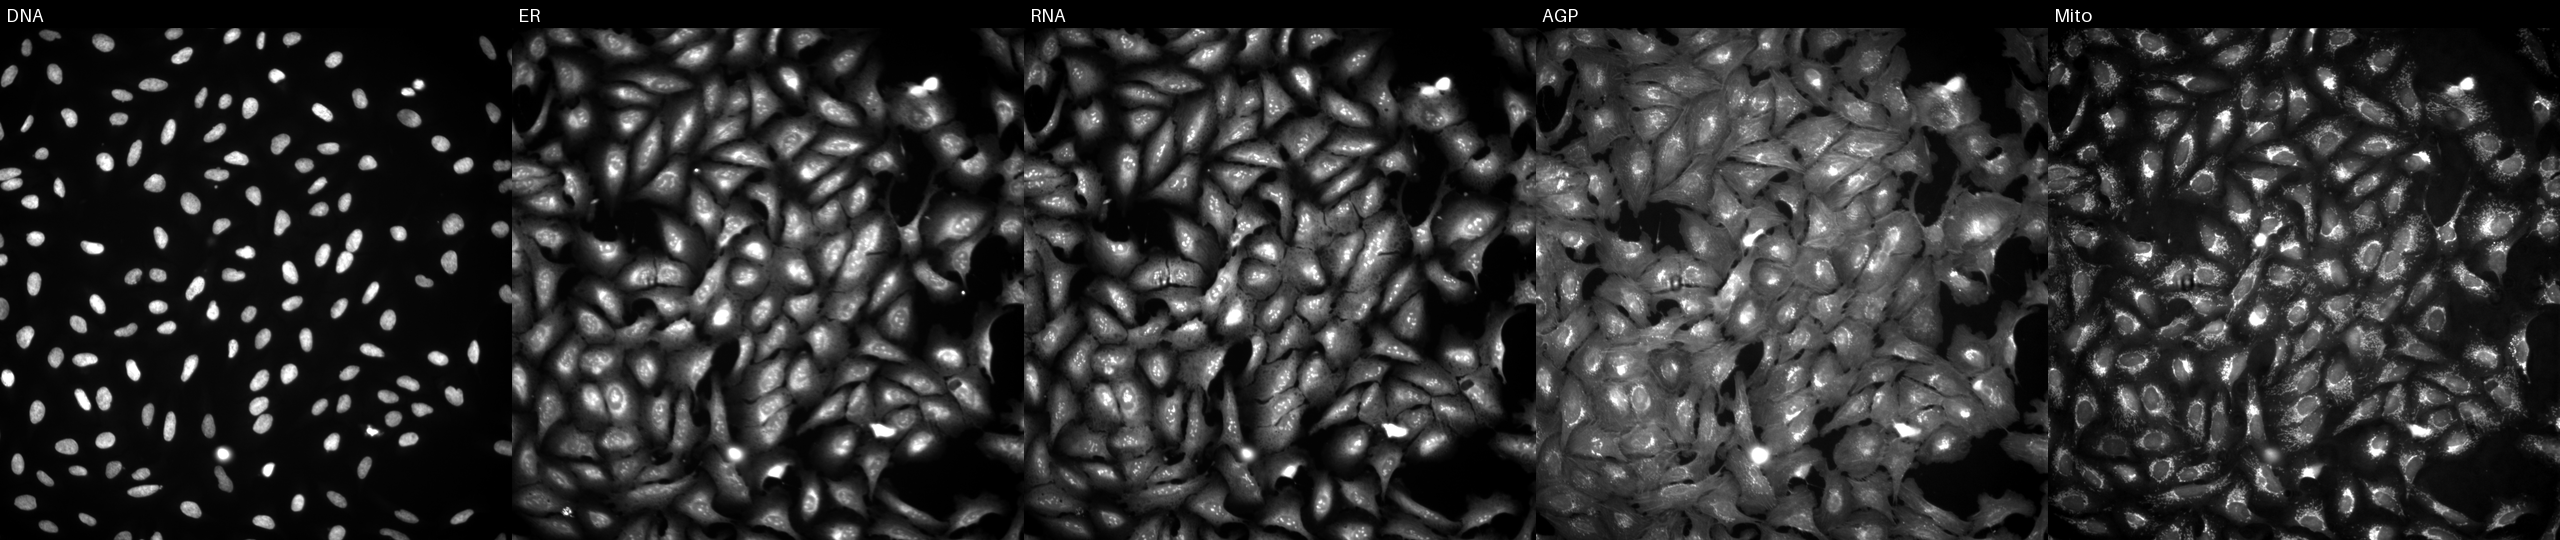
This image strip shows the five Cell Painting channels for a single field of U2OS cells overexpressing VSIG4 via ORF transduction (JUMP id JCP2022_902505). The five panels, left to right, show DNA (nuclei); ER (endoplasmic reticulum); RNA (nucleoli and cytoplasmic RNA); AGP (actin cytoskeleton, Golgi, and plasma membrane); Mito (mitochondria). Source 4, plate BR00124787, well A11.